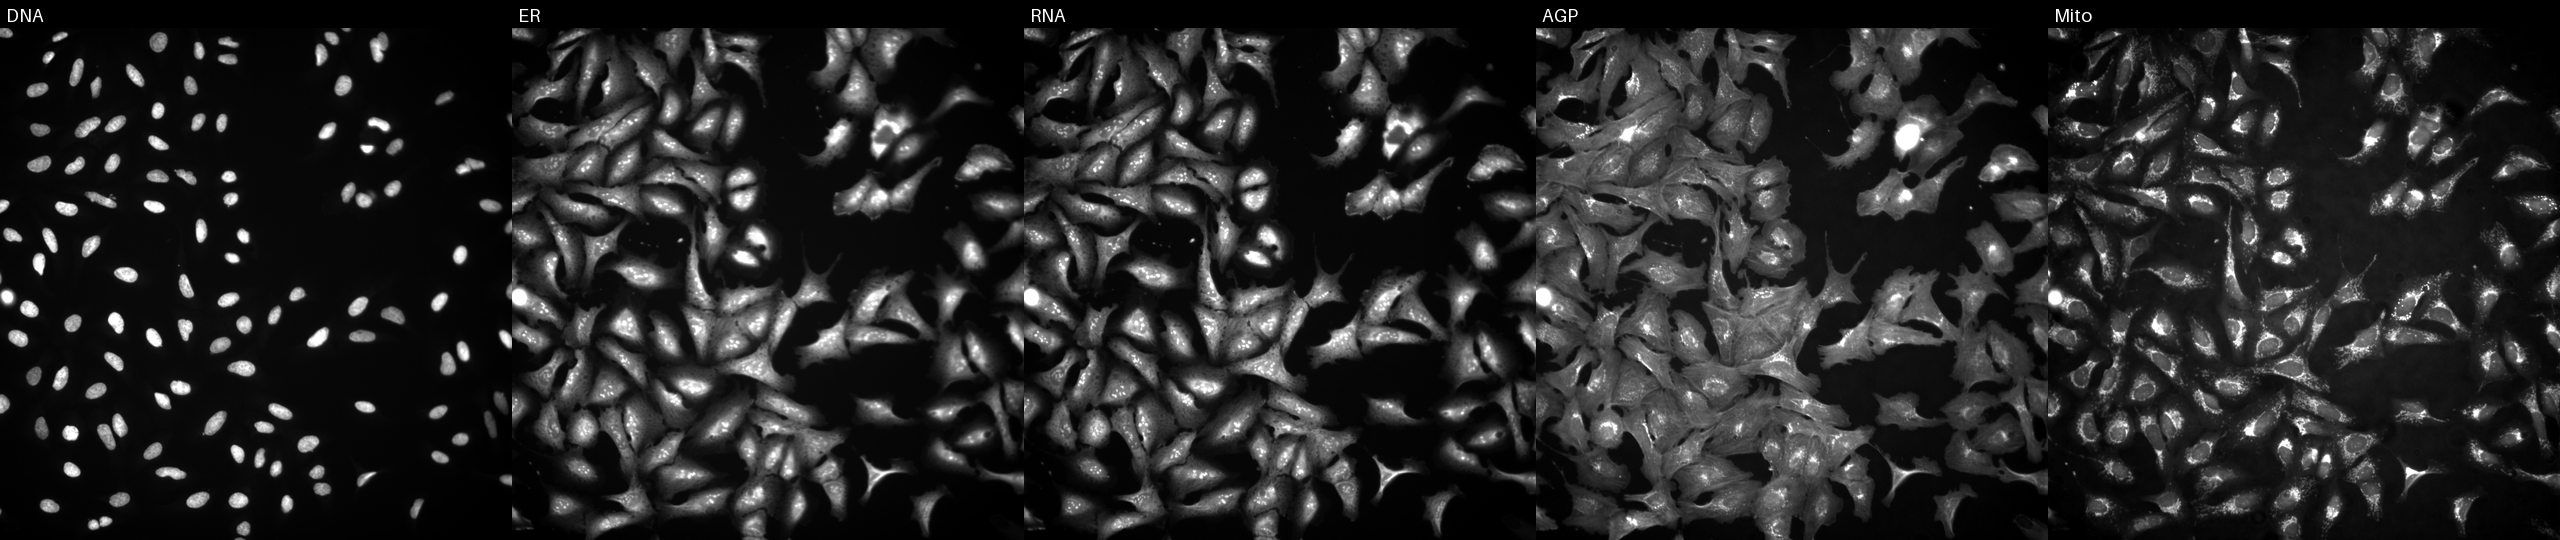
Channels (left→right): DNA (nuclei); ER (endoplasmic reticulum); RNA (nucleoli and cytoplasmic RNA); AGP (actin cytoskeleton, Golgi, and plasma membrane); Mito (mitochondria). U2OS osteosarcoma cells in an empty control well (no perturbation). Cell Painting assay, JUMP-CP dataset.